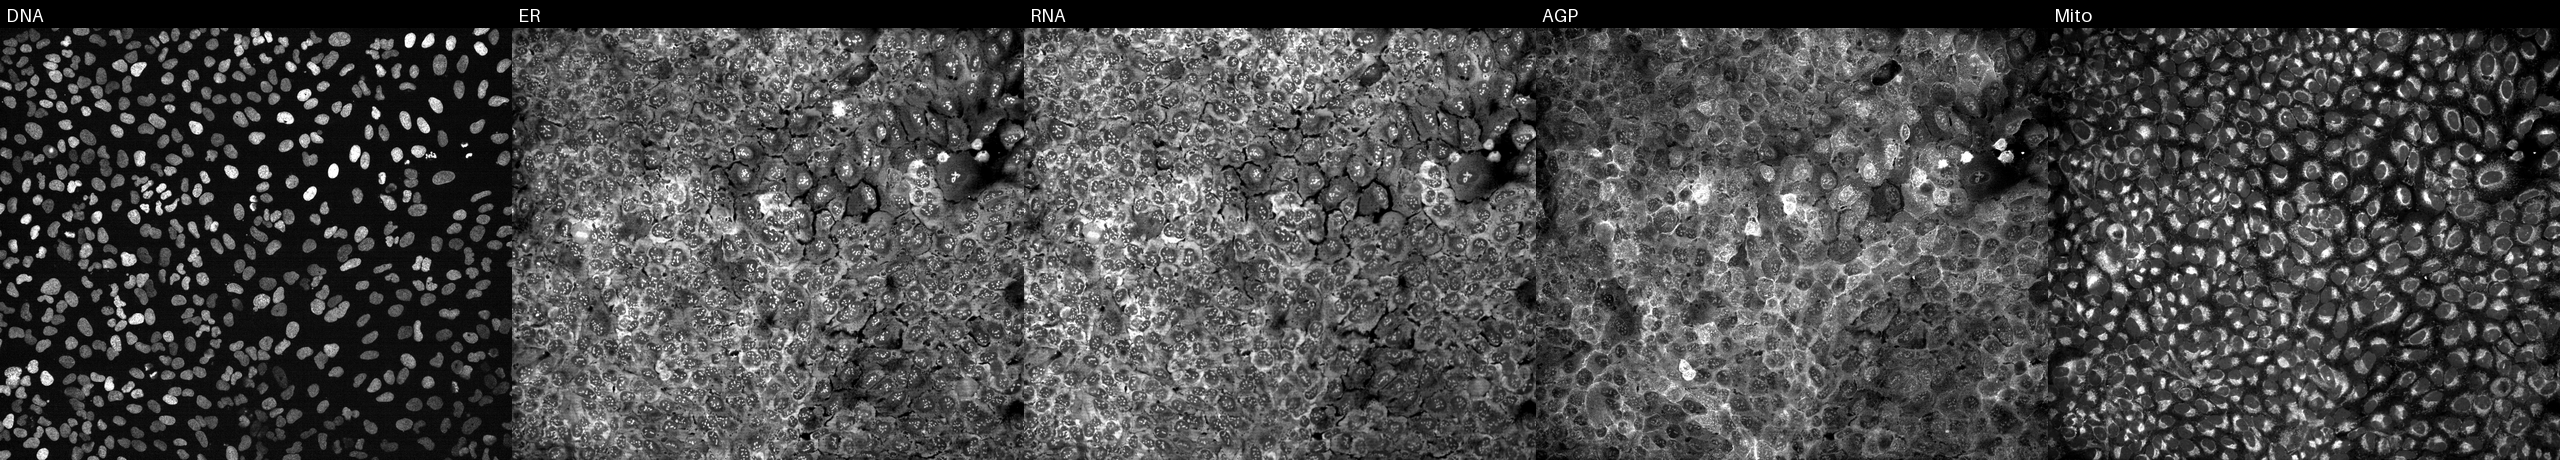
High-content fluorescence microscopy (Cell Painting). Cell line: U2OS. Perturbation: with LGALS3 knocked out by CRISPR. Channels (left→right): Hoechst 33342, concanavalin A, SYTO 14, phalloidin and WGA, MitoTracker. Source 13, plate CP-CC9-R4-04, well G11.